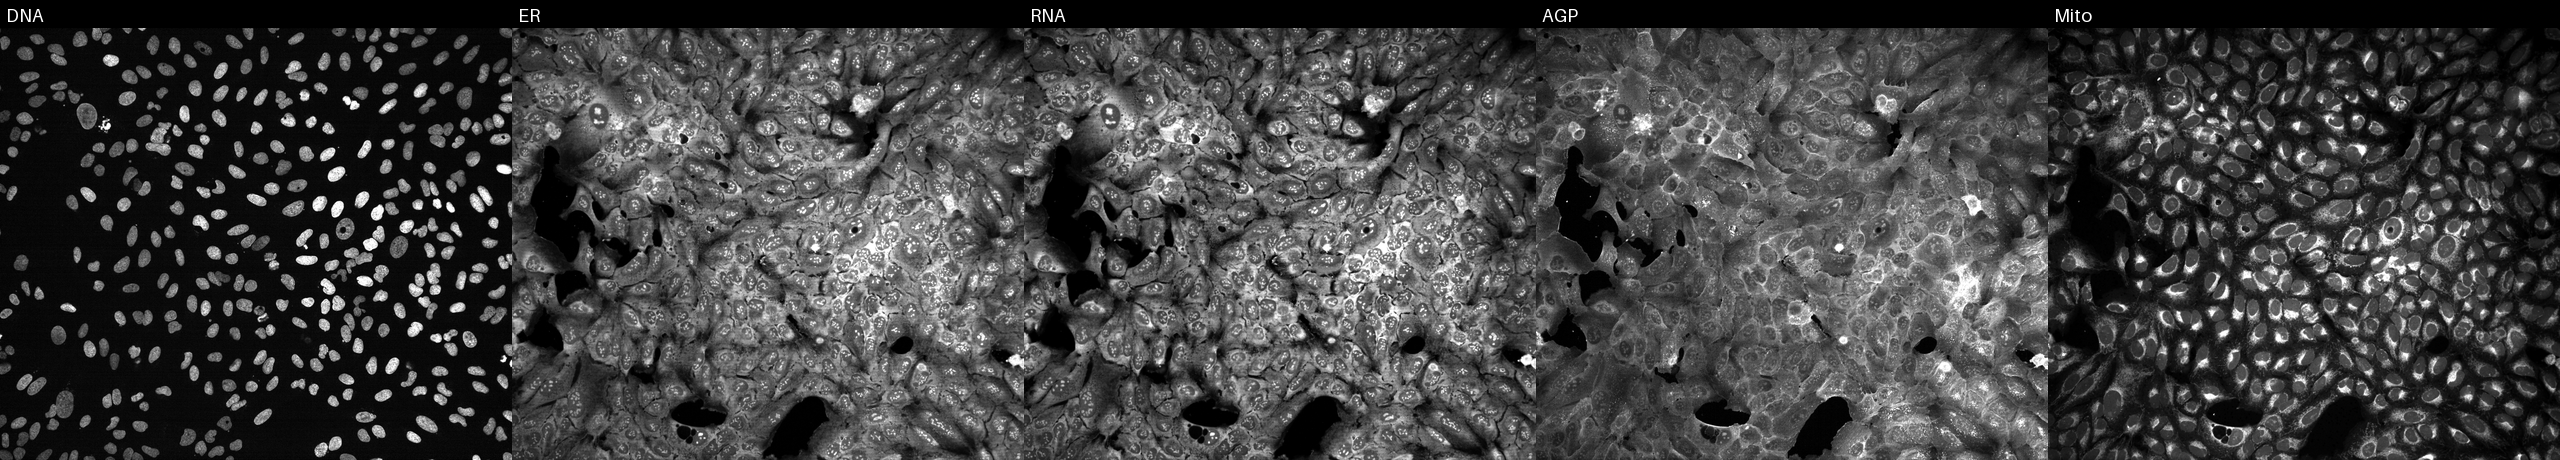
U2OS cells, Cell Painting assay, with EHMT2 knocked out by CRISPR. The five panels, left to right, show DNA (nuclei); ER (endoplasmic reticulum); RNA (nucleoli and cytoplasmic RNA); AGP (actin cytoskeleton, Golgi, and plasma membrane); Mito (mitochondria). Each panel is percentile-stretched 16-bit fluorescence. Source 13, plate CP-CC9-R6-19, well H04.